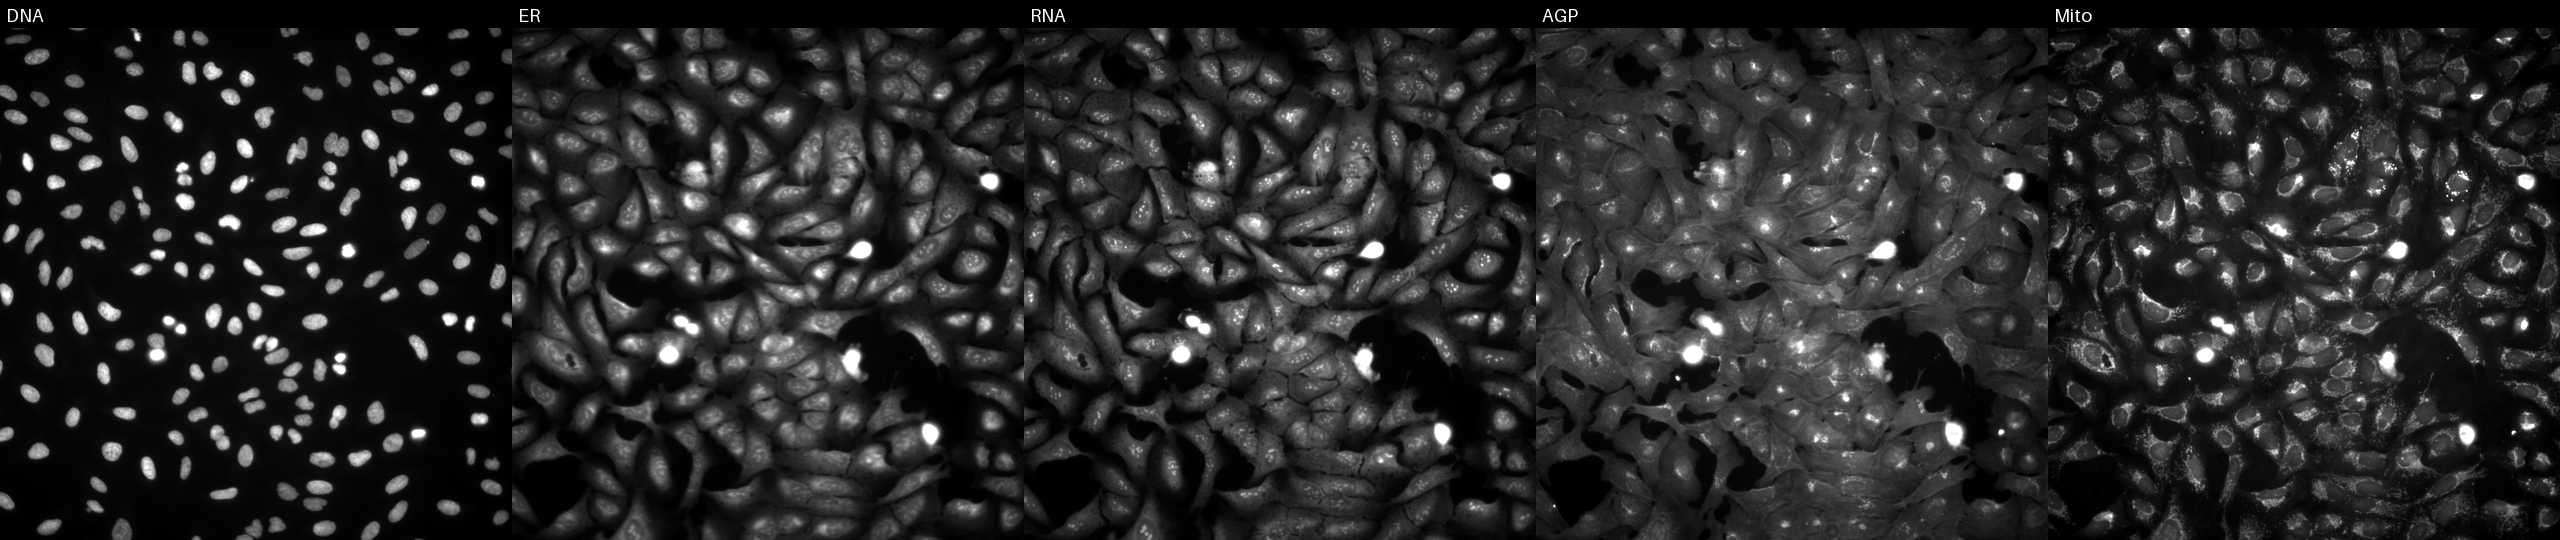
JUMP Cell Painting — ORF plate. U2OS cells transduced with an ORF construct for MAGEC2 (JUMP id JCP2022_914819). Channels (left→right): Hoechst 33342, concanavalin A, SYTO 14, phalloidin and WGA, MitoTracker.